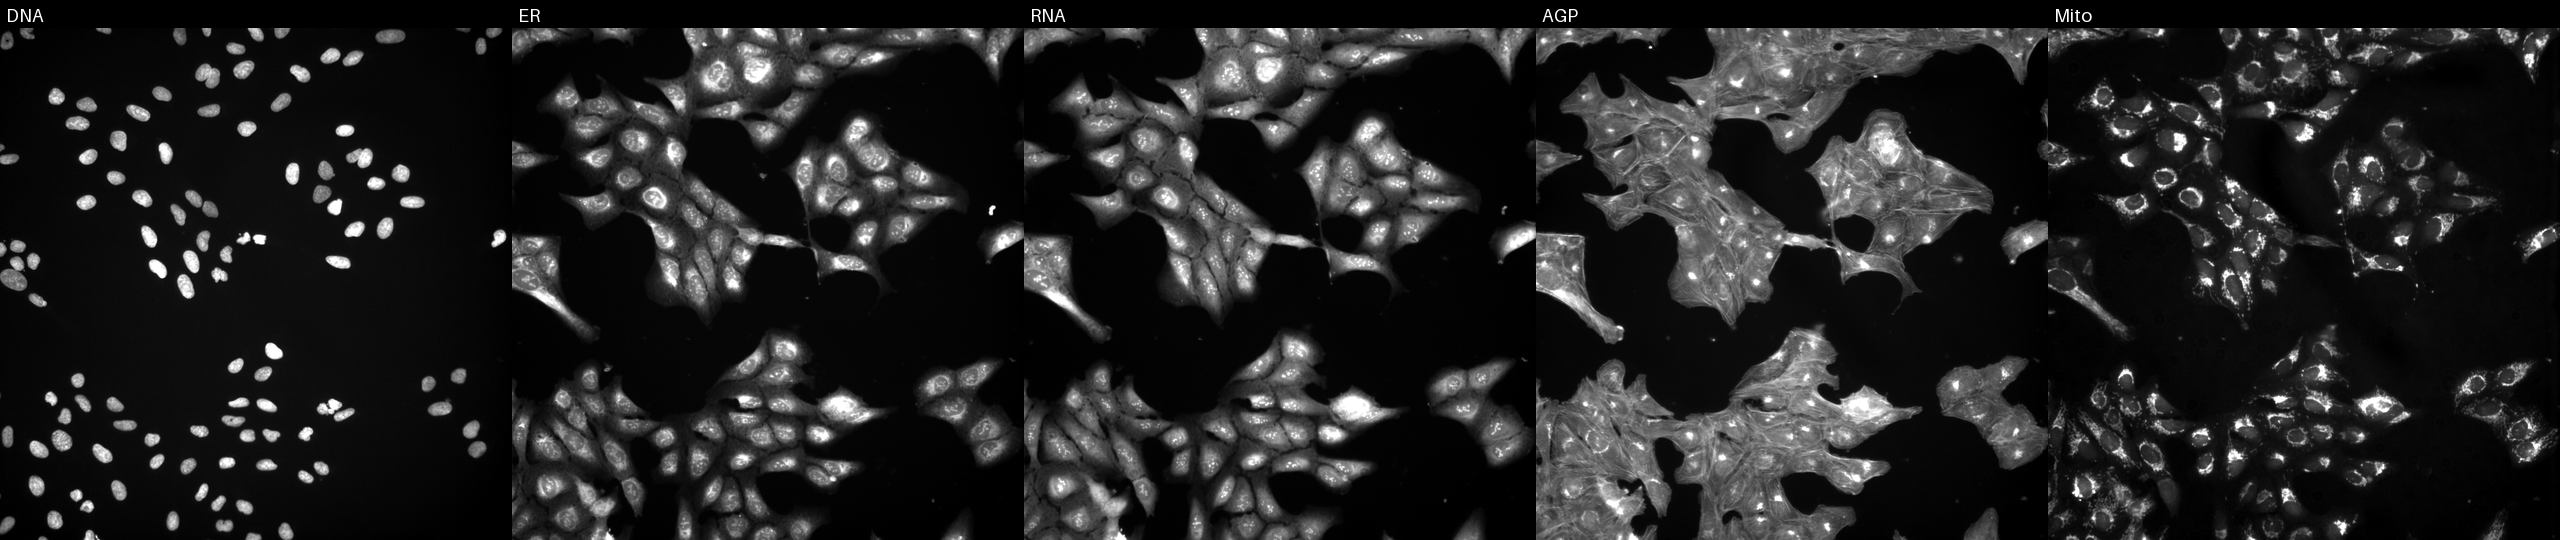
High-content fluorescence microscopy (Cell Painting). Cell line: U2OS. Perturbation: perturbed with a small-molecule compound (JUMP id JCP2022_071910). The five panels, left to right, show DNA (nuclei); ER (endoplasmic reticulum); RNA (nucleoli and cytoplasmic RNA); AGP (actin cytoskeleton, Golgi, and plasma membrane); Mito (mitochondria).